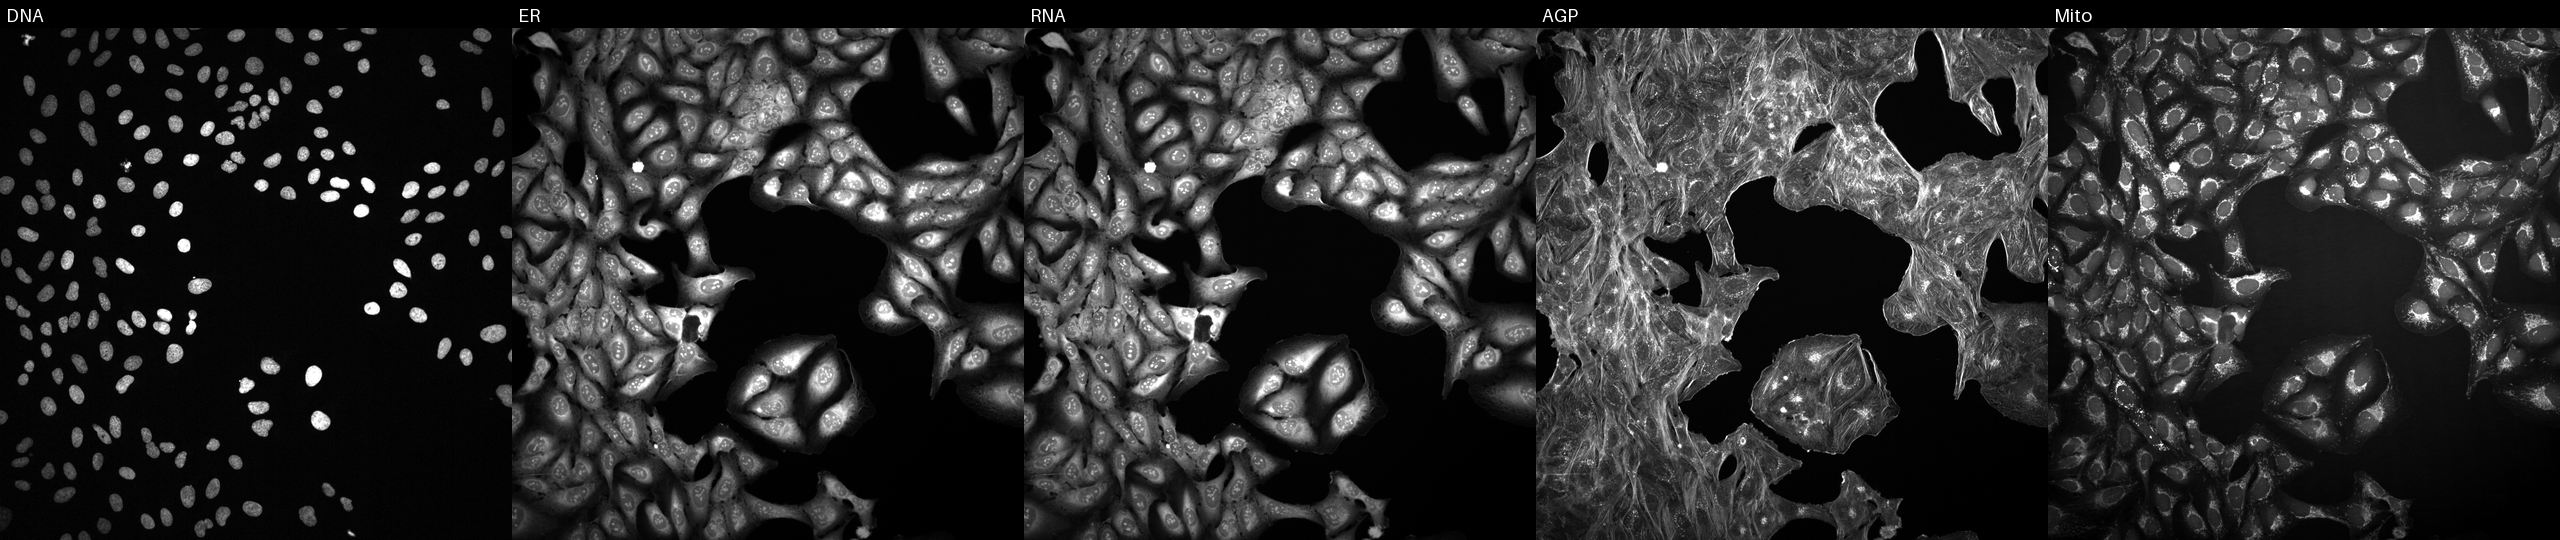
U2OS cells, Cell Painting assay, perturbed with a small-molecule compound (InChIKey HULPONUAINYLQQ-UHFFFAOYSA-N) [SMILES: CC=C(C)C(=O)OC1C(C)=CC23C(=O)C(=CC(CO)C(O)C12O)C1C(CC3C)C1(C)C]. The five panels, left to right, show DNA (nuclei); ER (endoplasmic reticulum); RNA (nucleoli and cytoplasmic RNA); AGP (actin cytoskeleton, Golgi, and plasma membrane); Mito (mitochondria). Each panel is percentile-stretched 16-bit fluorescence.